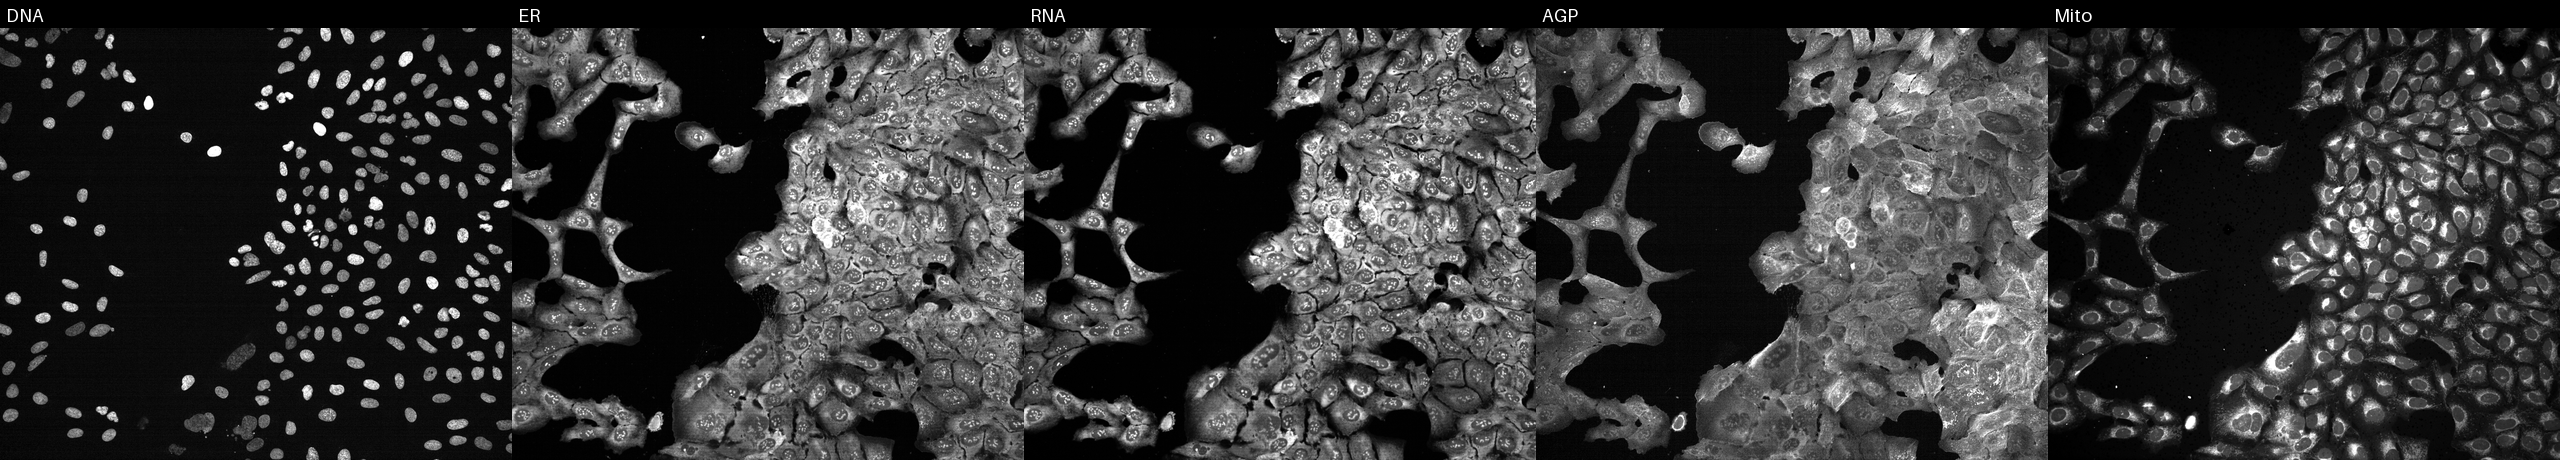
This image strip shows the five Cell Painting channels for a single field of U2OS cells CRISPR-edited to disrupt RAB21. Panels show, left to right, DNA, ER, RNA, AGP, and Mito.